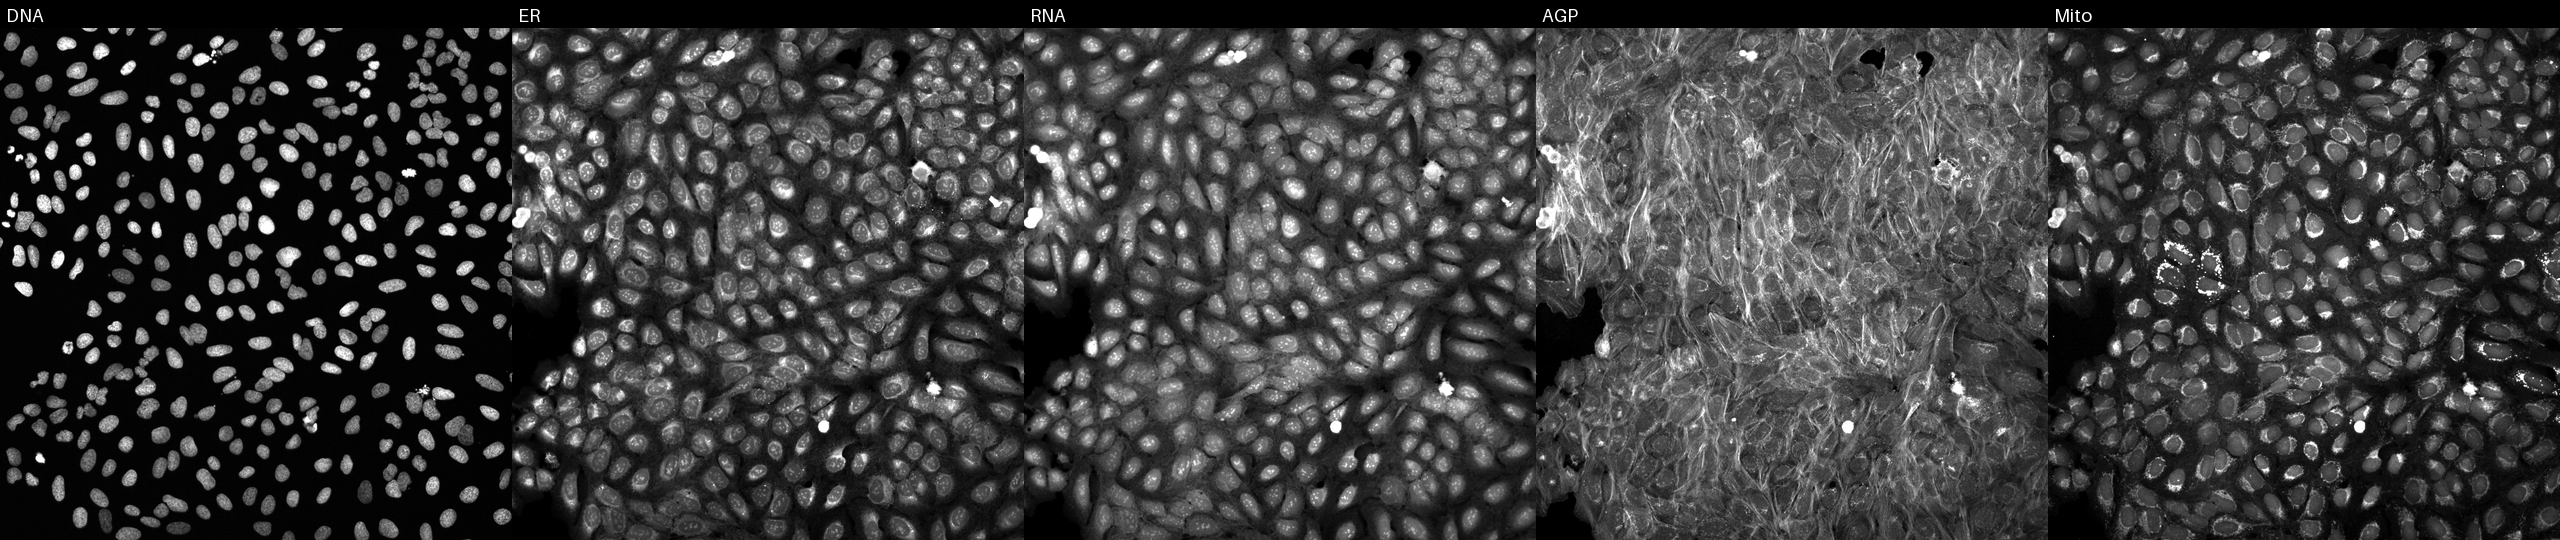
U2OS cells, Cell Painting assay, treated with a small-molecule compound (InChIKey HAQDEJPEAKWAAM-UHFFFAOYSA-N) (JUMP id JCP2022_028940). Channels (left→right): DNA, ER, RNA, AGP, and Mito. Each panel is percentile-stretched 16-bit fluorescence. Source 6, plate 110000294901, well E04.